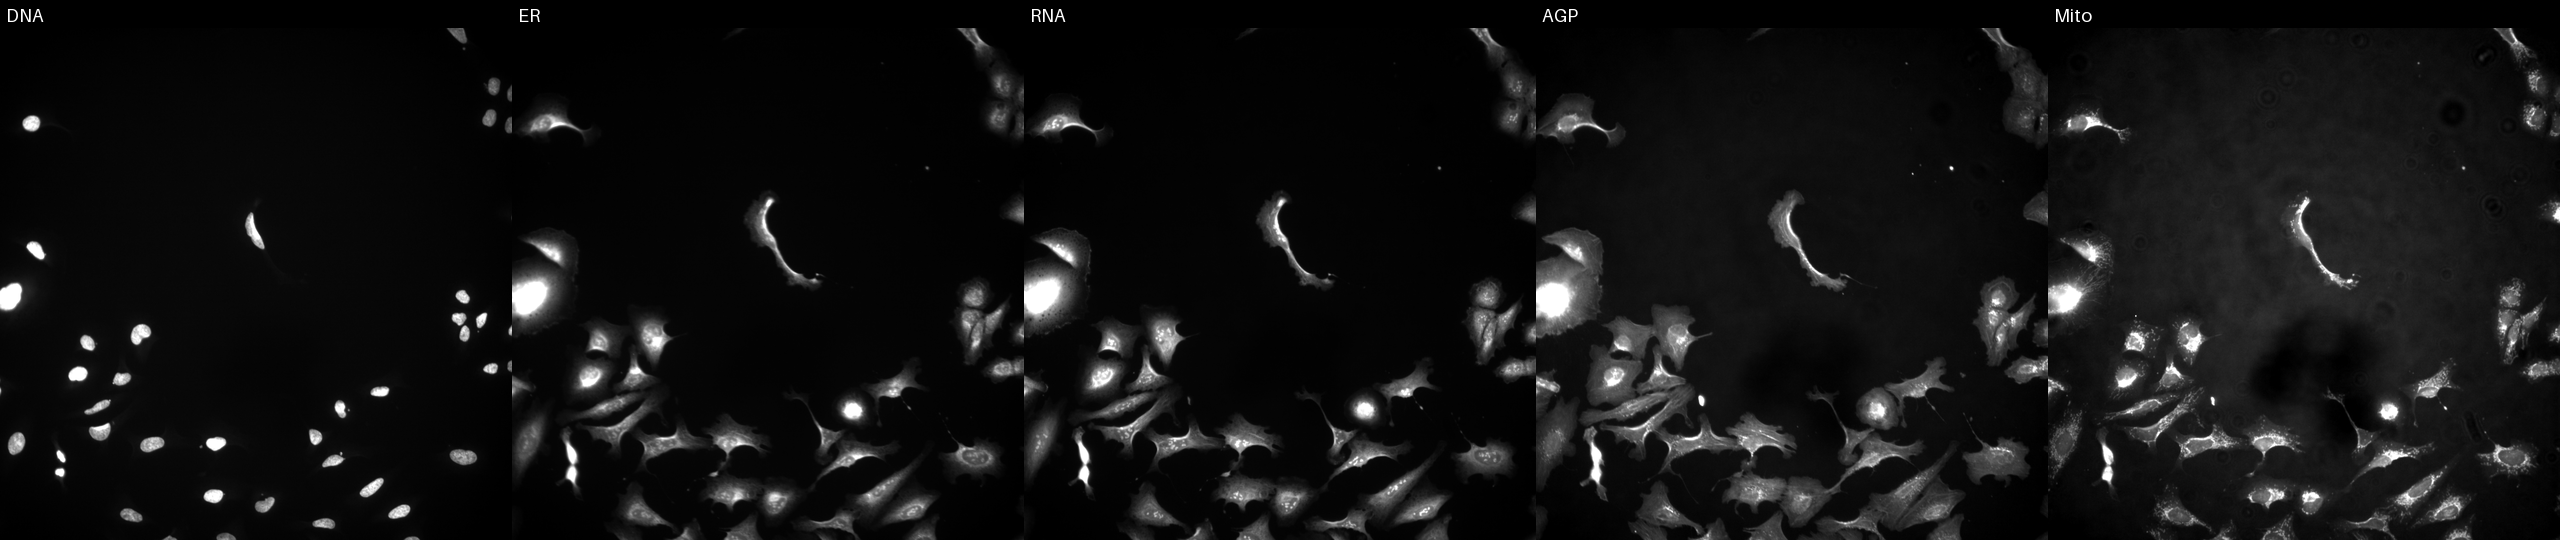
U2OS cells, Cell Painting assay, transduced with an ORF construct for RWDD3. Channels (left→right): DNA, ER, RNA, AGP, and Mito. Each panel is percentile-stretched 16-bit fluorescence. Source 4, plate BR00124790, well P02.